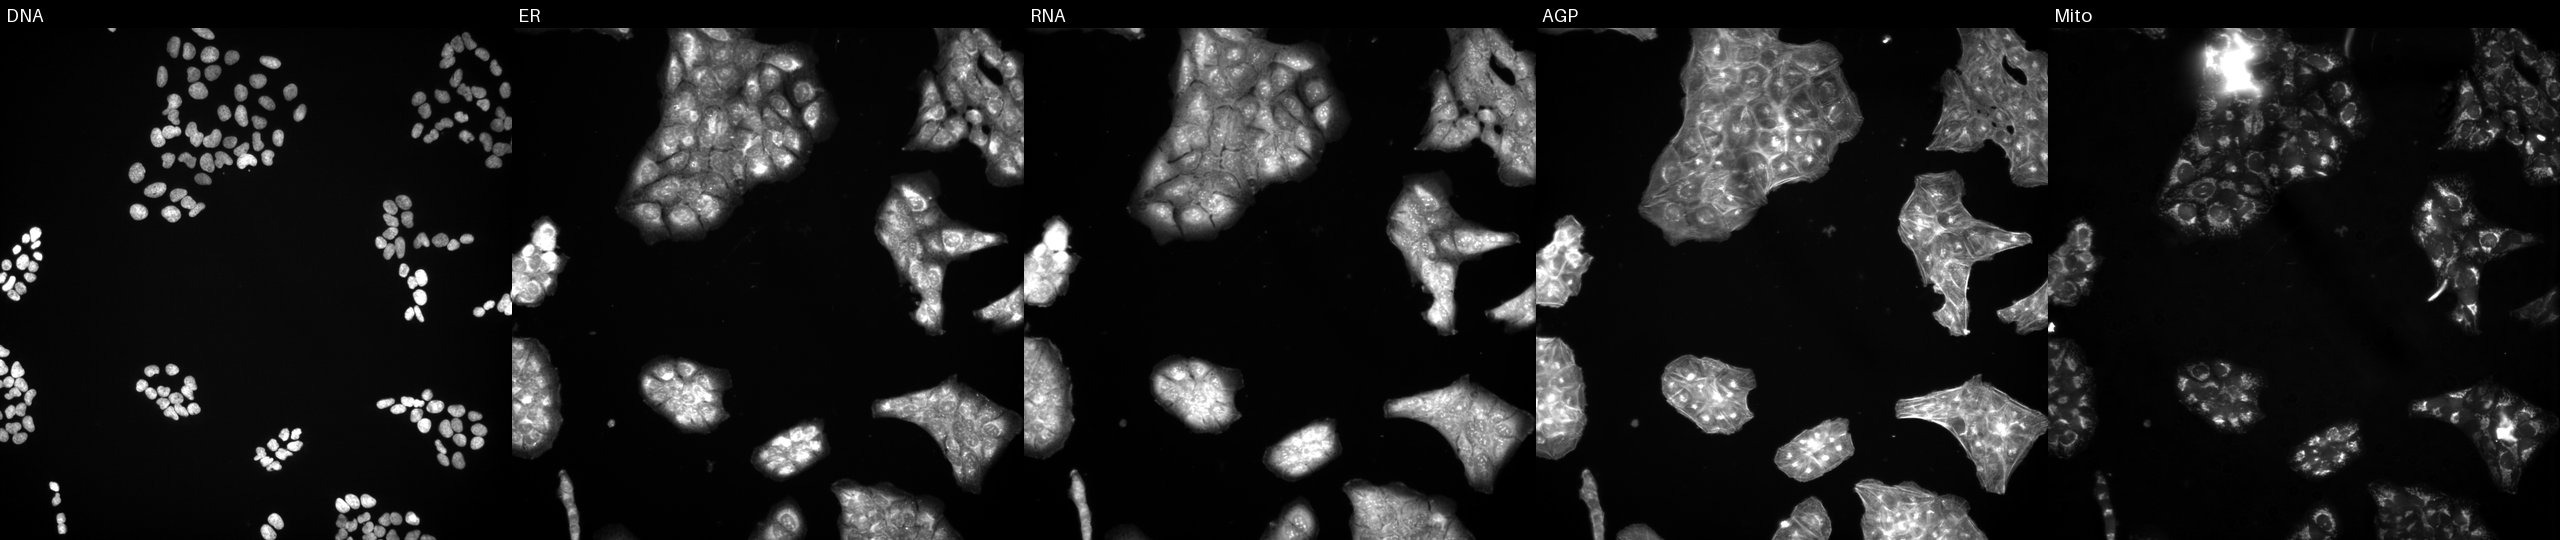
Five-channel Cell Painting image of U2OS cells perturbed with a small-molecule compound (InChIKey ZVPDNRVYHLRXLX-UHFFFAOYSA-N) (JUMP id JCP2022_115963). The five panels, left to right, show DNA (nuclei); ER (endoplasmic reticulum); RNA (nucleoli and cytoplasmic RNA); AGP (actin cytoskeleton, Golgi, and plasma membrane); Mito (mitochondria). Source 3, plate JCPQC053, well B04.